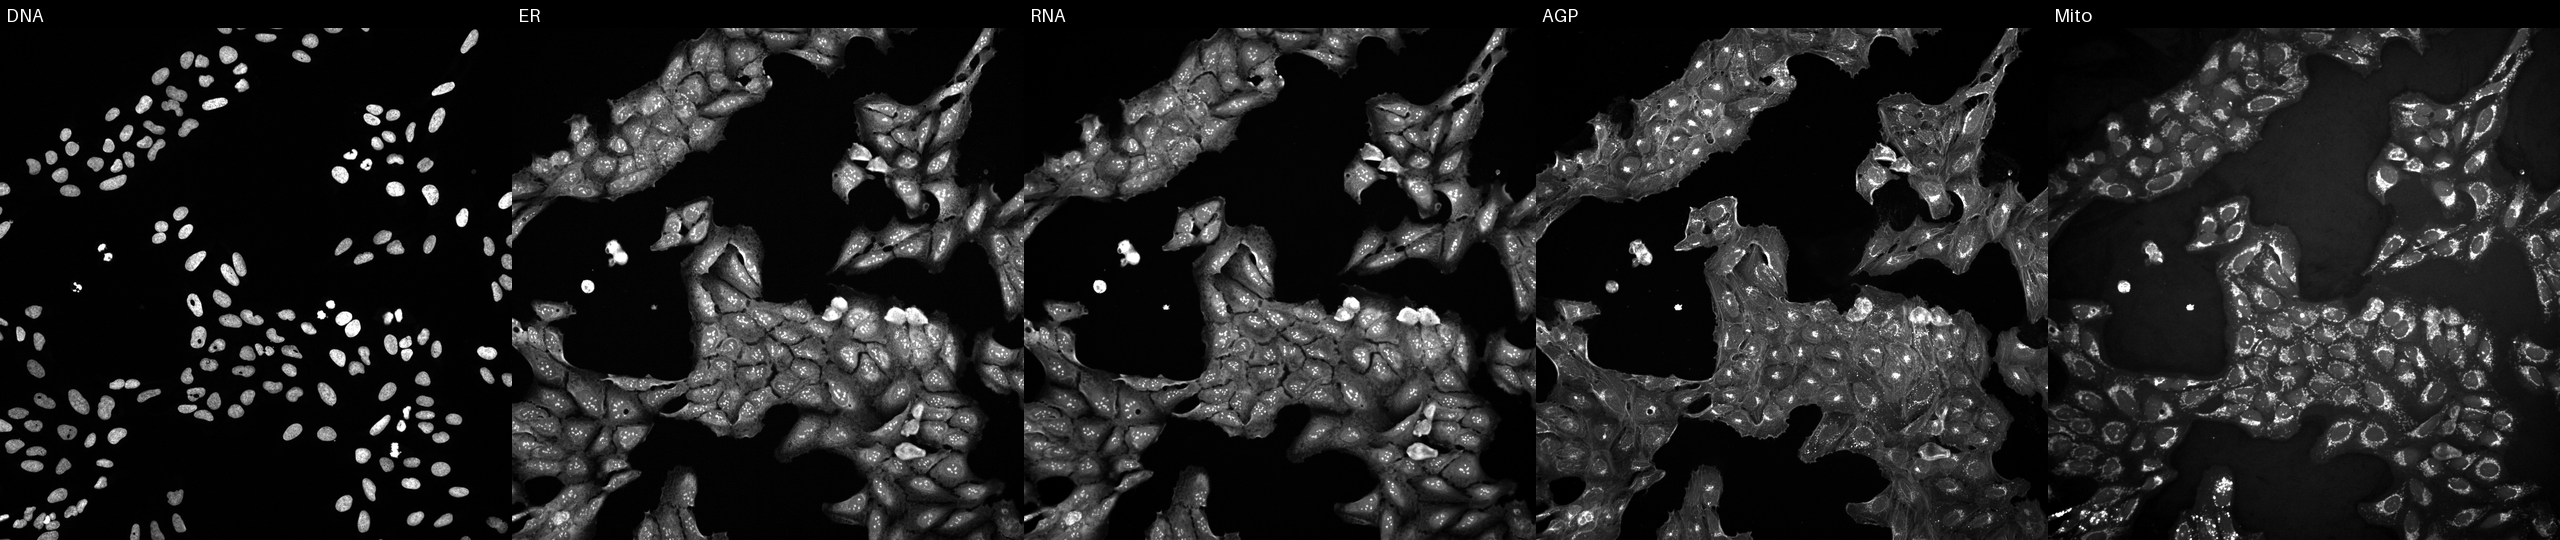
U2OS cells, Cell Painting assay, perturbed with a small-molecule compound (JUMP id JCP2022_112143). Panels show, left to right, DNA, ER, RNA, AGP, and Mito. Each panel is percentile-stretched 16-bit fluorescence.